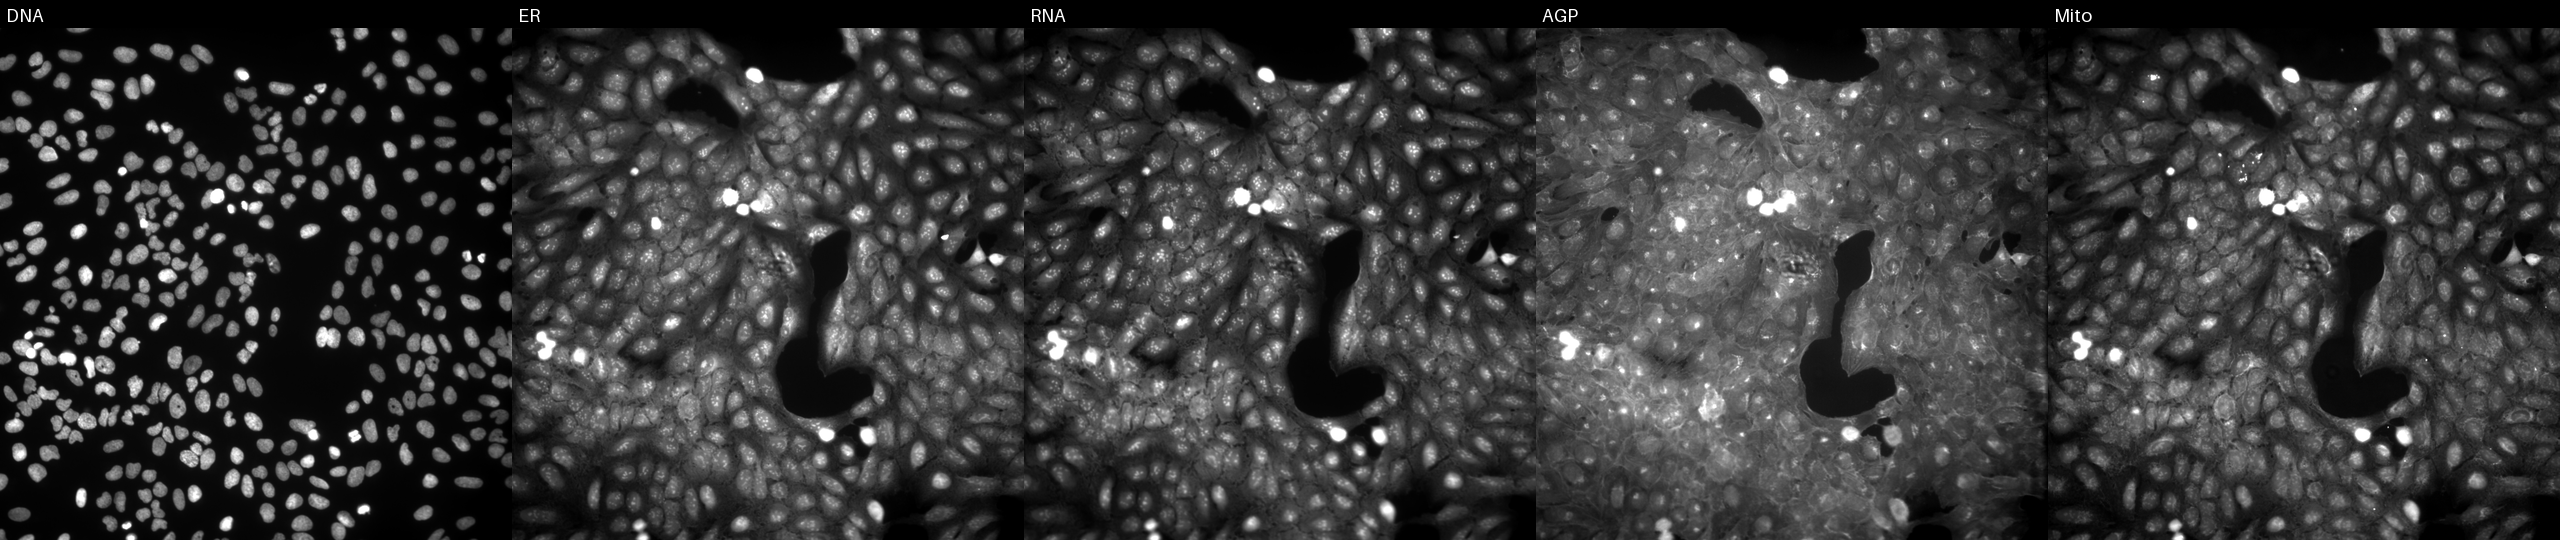
JUMP Cell Painting — COMPOUND plate. U2OS cells exposed to a small-molecule compound (InChIKey SWKLSLWFIIQVLD-UHFFFAOYSA-N). Panels show, left to right, DNA (nuclei); ER (endoplasmic reticulum); RNA (nucleoli and cytoplasmic RNA); AGP (actin cytoskeleton, Golgi, and plasma membrane); Mito (mitochondria).